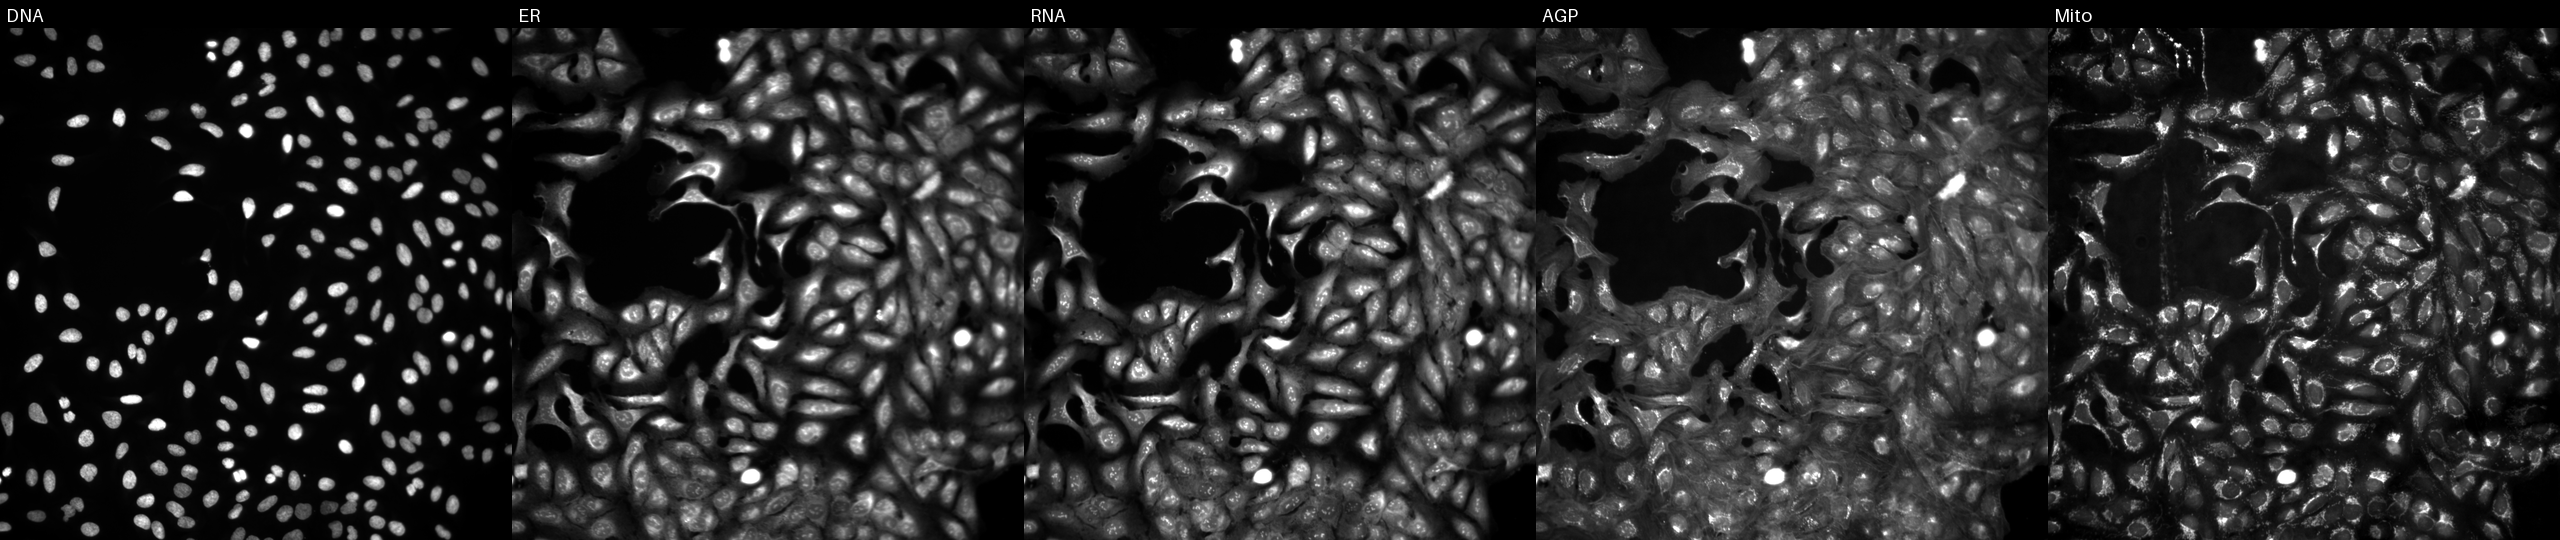
JUMP Cell Painting — ORF plate. U2OS cells in an empty control well (no perturbation) (JUMP id JCP2022_999999). From left to right: Hoechst 33342, concanavalin A, SYTO 14, phalloidin and WGA, MitoTracker.